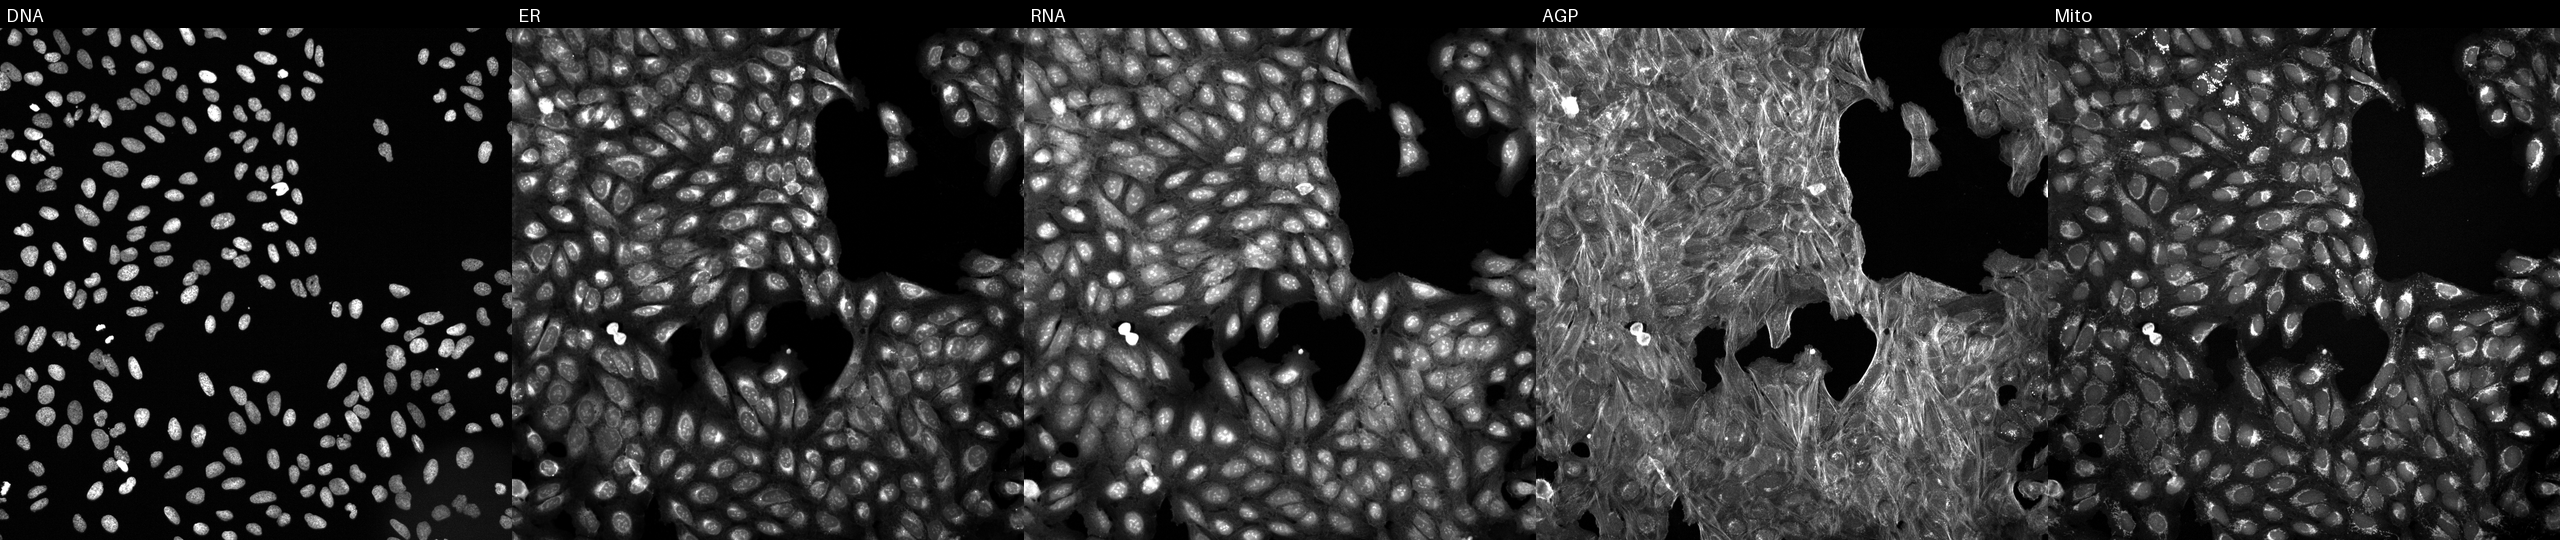
This image strip shows the five Cell Painting channels for a single field of U2OS cells treated with DMSO vehicle only (negative control) (JUMP id JCP2022_033924). Channels (left→right): DNA (nuclei); ER (endoplasmic reticulum); RNA (nucleoli and cytoplasmic RNA); AGP (actin cytoskeleton, Golgi, and plasma membrane); Mito (mitochondria). Source 6, plate 110000294901, well H02.